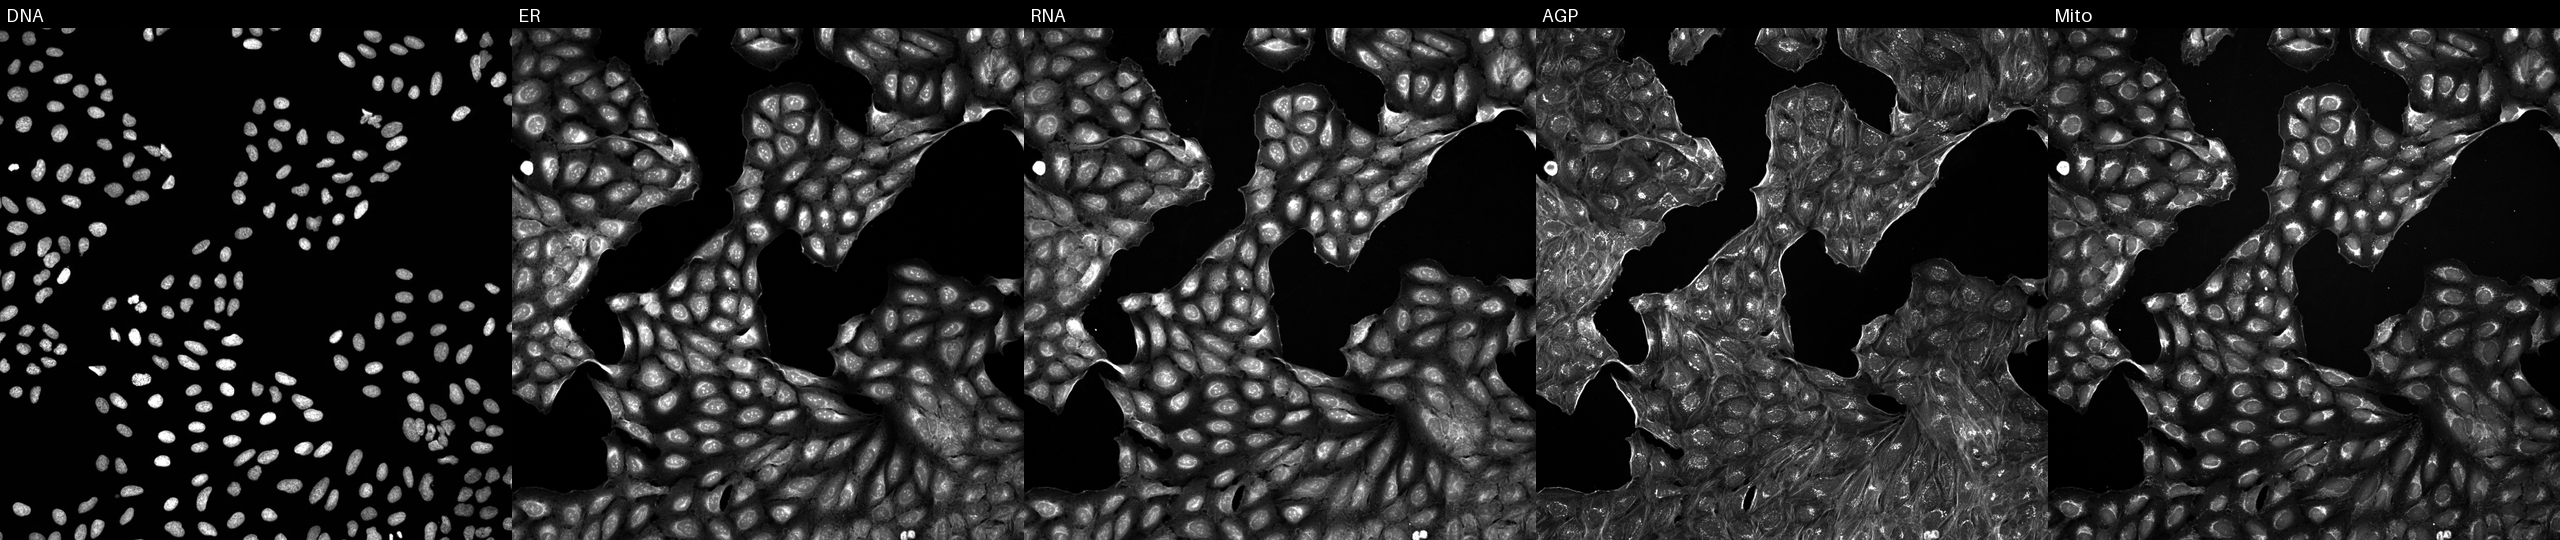
U2OS cells, Cell Painting assay, treated with a small-molecule compound (InChIKey BNYCBGYJTSNWRG-UHFFFAOYSA-N). From left to right: Hoechst 33342, concanavalin A, SYTO 14, phalloidin and WGA, MitoTracker. Each panel is percentile-stretched 16-bit fluorescence. Source 5, plate APTJUM105, well A14.